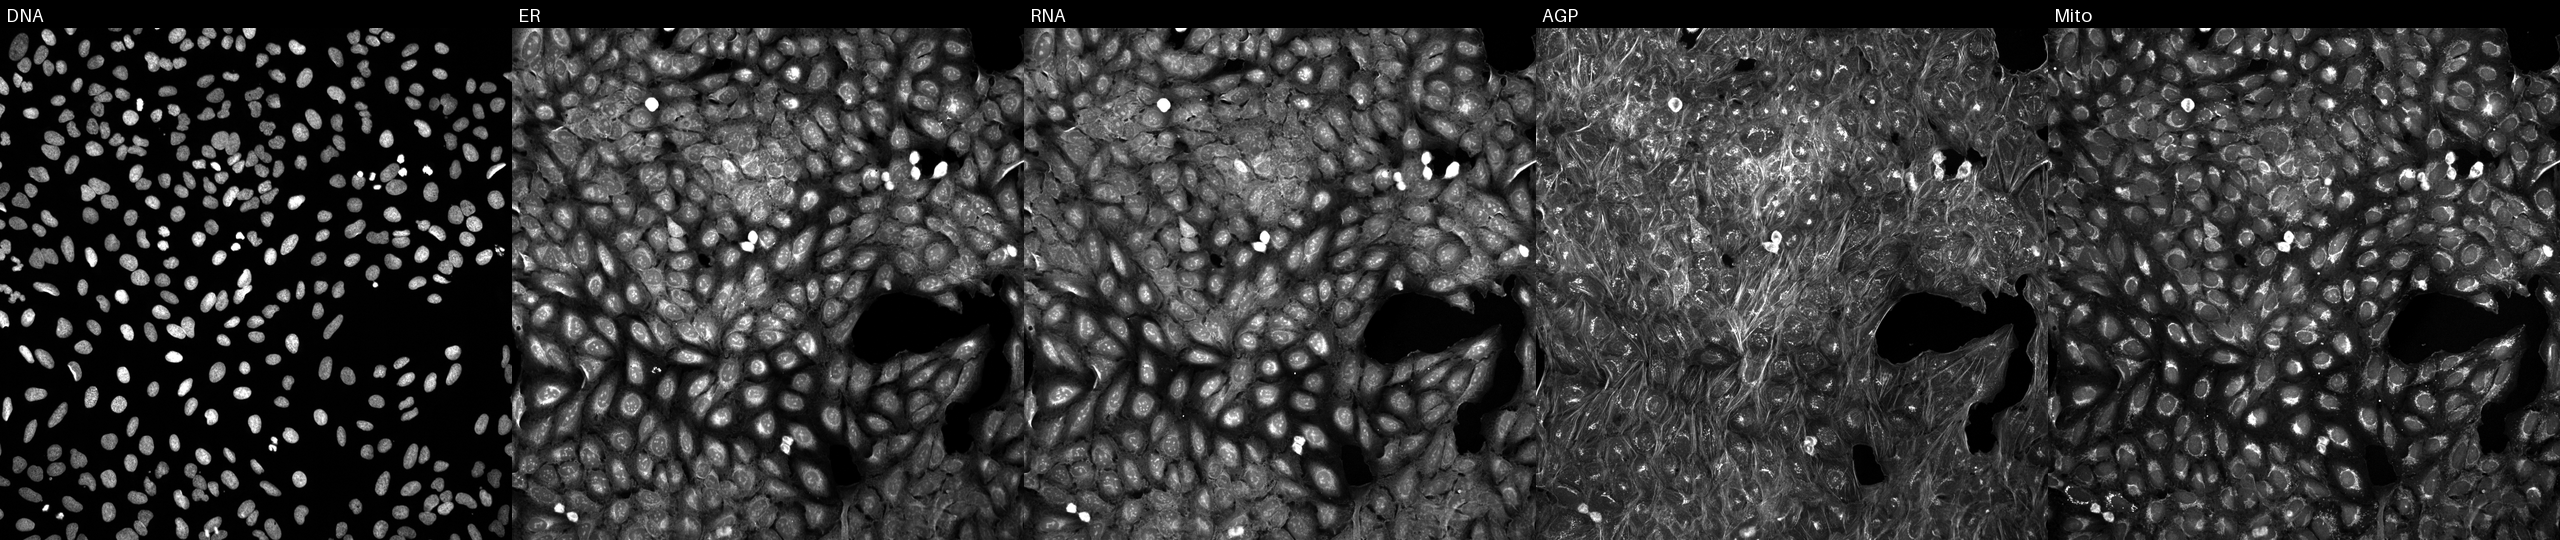
U2OS cells, Cell Painting assay, exposed to DMSO alone as a negative control. Channels (left→right): DNA, ER, RNA, AGP, and Mito. Each panel is percentile-stretched 16-bit fluorescence. Source 5, plate ACPJUM051, well K14.